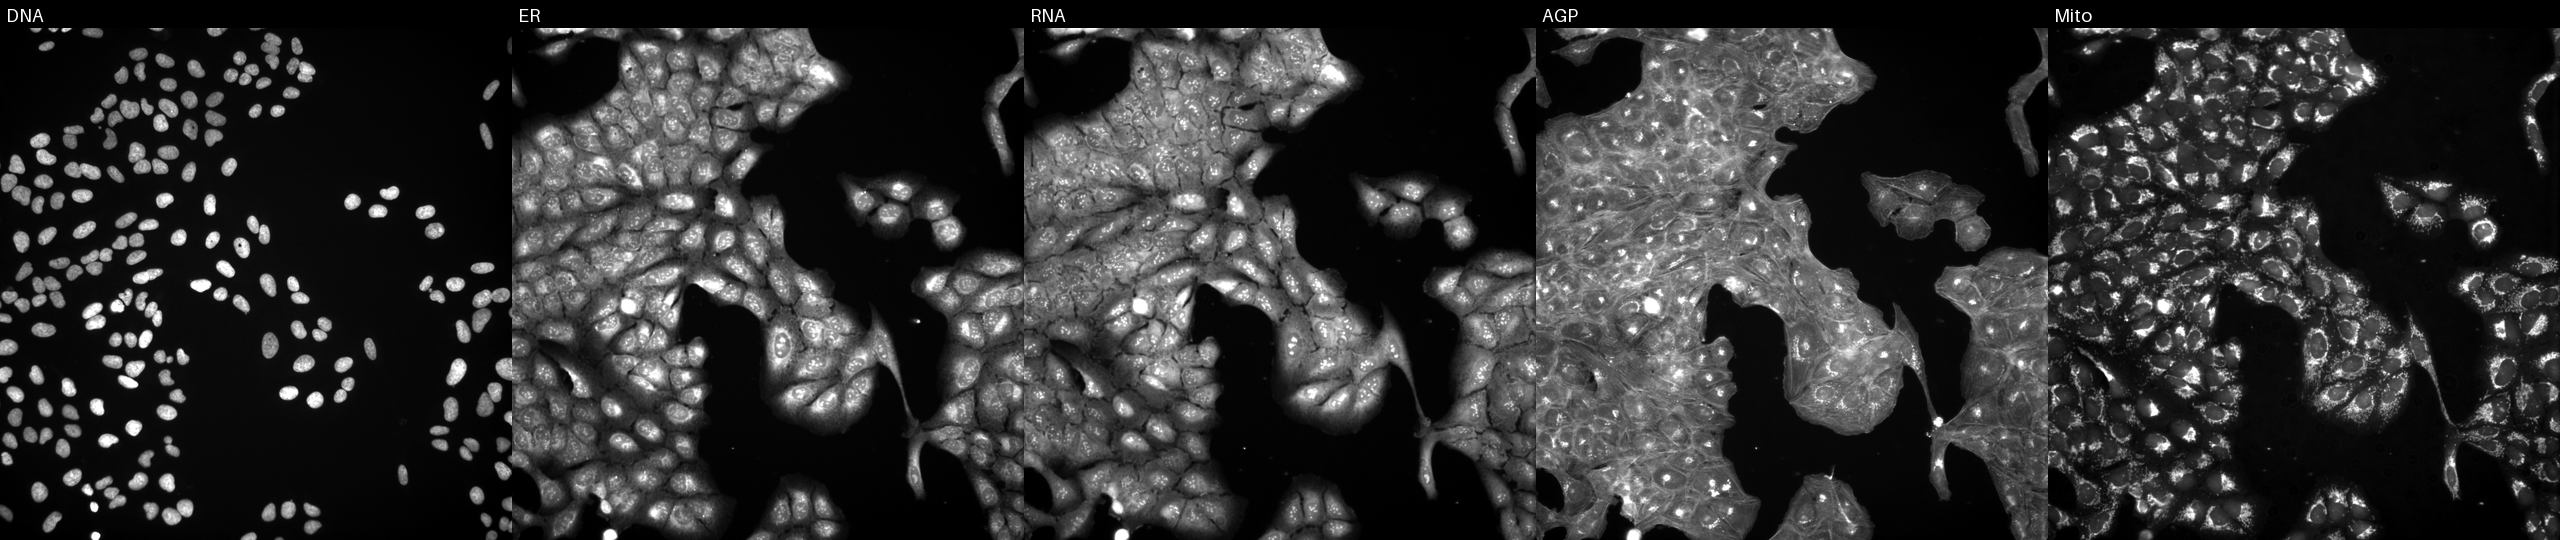
Five-channel Cell Painting image of U2OS cells exposed to a small-molecule compound (InChIKey MCBWVRAYBKNFMP-UHFFFAOYSA-N) (JUMP id JCP2022_053174). Channels (left→right): Hoechst 33342, concanavalin A, SYTO 14, phalloidin and WGA, MitoTracker. Source 3, plate BR5867b3, well C20.